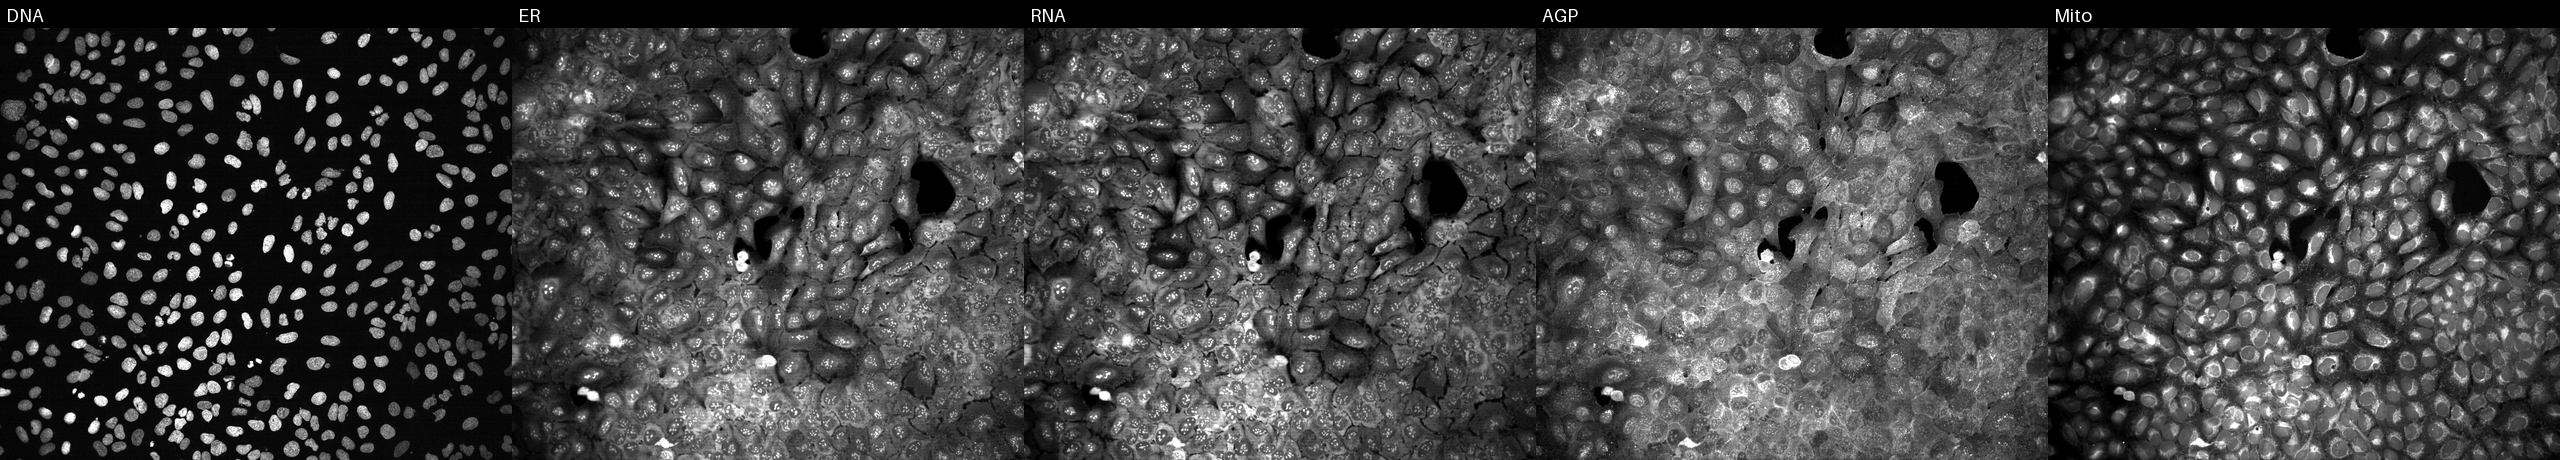
U2OS cells, Cell Painting assay, with RNASE2 knocked out by CRISPR (JUMP id JCP2022_805984). Panels show, left to right, Hoechst 33342, concanavalin A, SYTO 14, phalloidin and WGA, MitoTracker. Each panel is percentile-stretched 16-bit fluorescence.